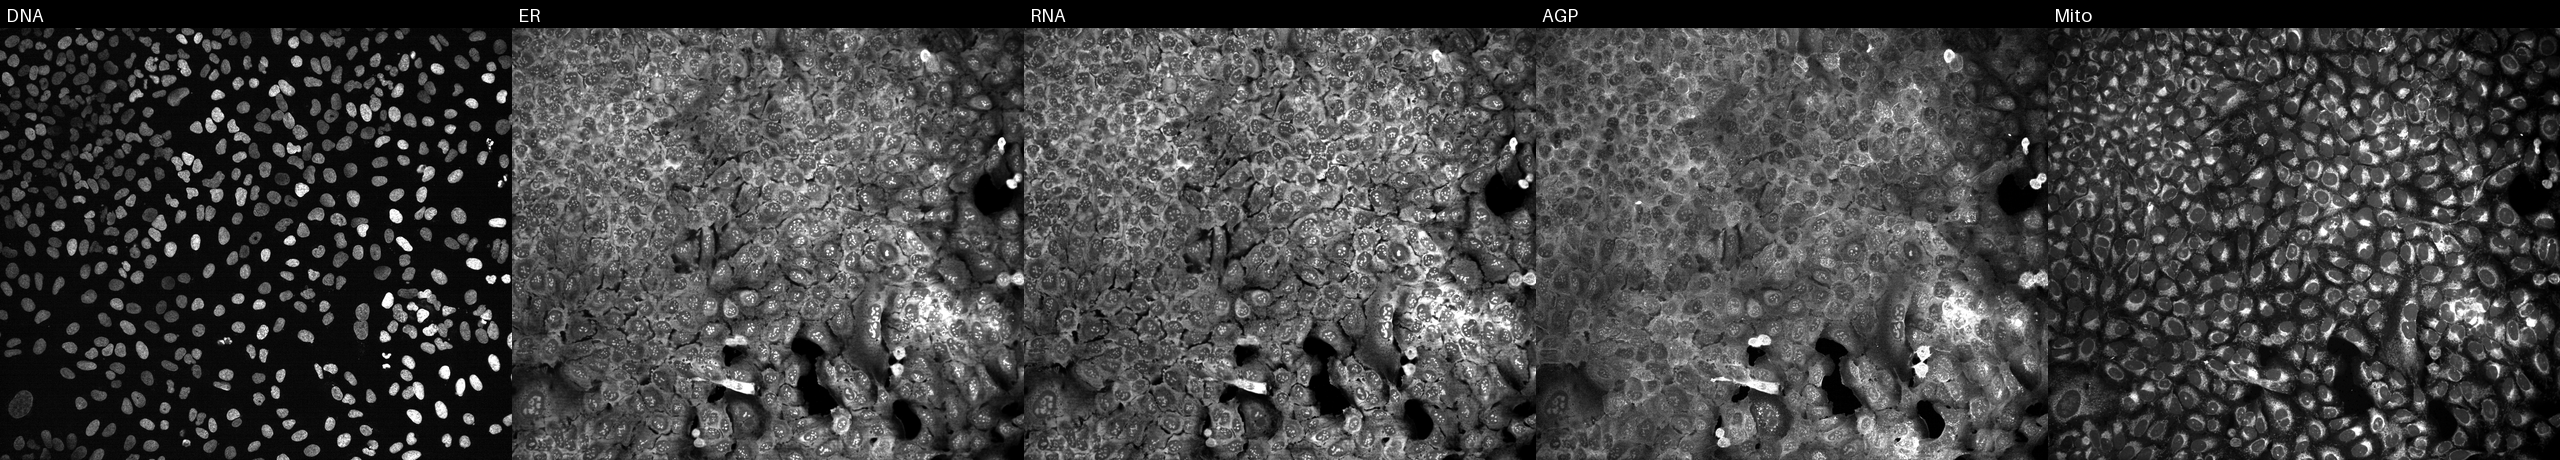
Panels show, left to right, Hoechst 33342, concanavalin A, SYTO 14, phalloidin and WGA, MitoTracker. U2OS osteosarcoma cells CRISPR-edited to disrupt NDUFB2. Cell Painting assay, JUMP-CP dataset. Source 13, plate CP-CC9-R4-03, well I03.